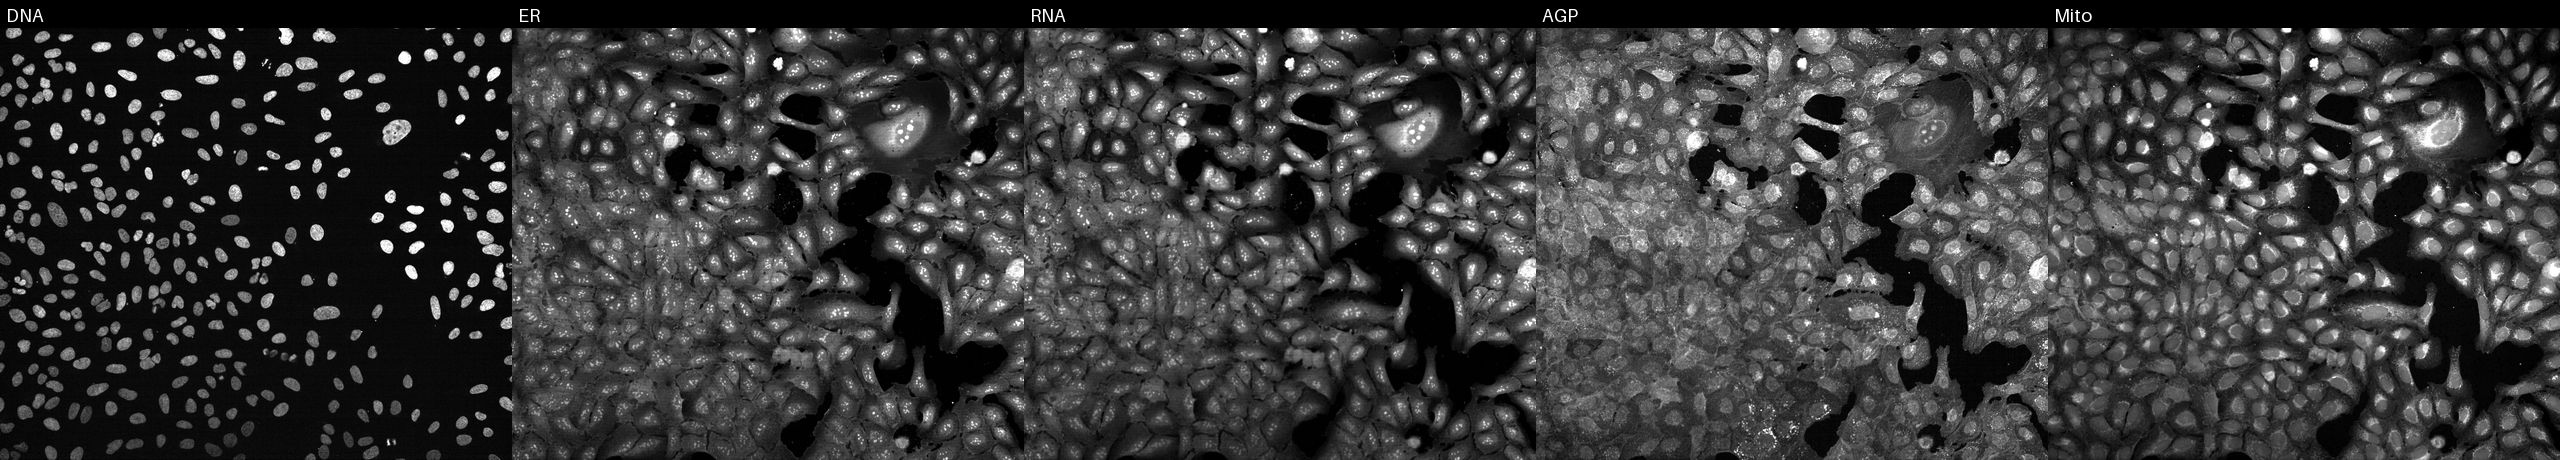
This image strip shows the five Cell Painting channels for a single field of U2OS cells CRISPR-edited to disrupt CYP21A2 (JUMP id JCP2022_801625). Channels (left→right): DNA (nuclei); ER (endoplasmic reticulum); RNA (nucleoli and cytoplasmic RNA); AGP (actin cytoskeleton, Golgi, and plasma membrane); Mito (mitochondria).